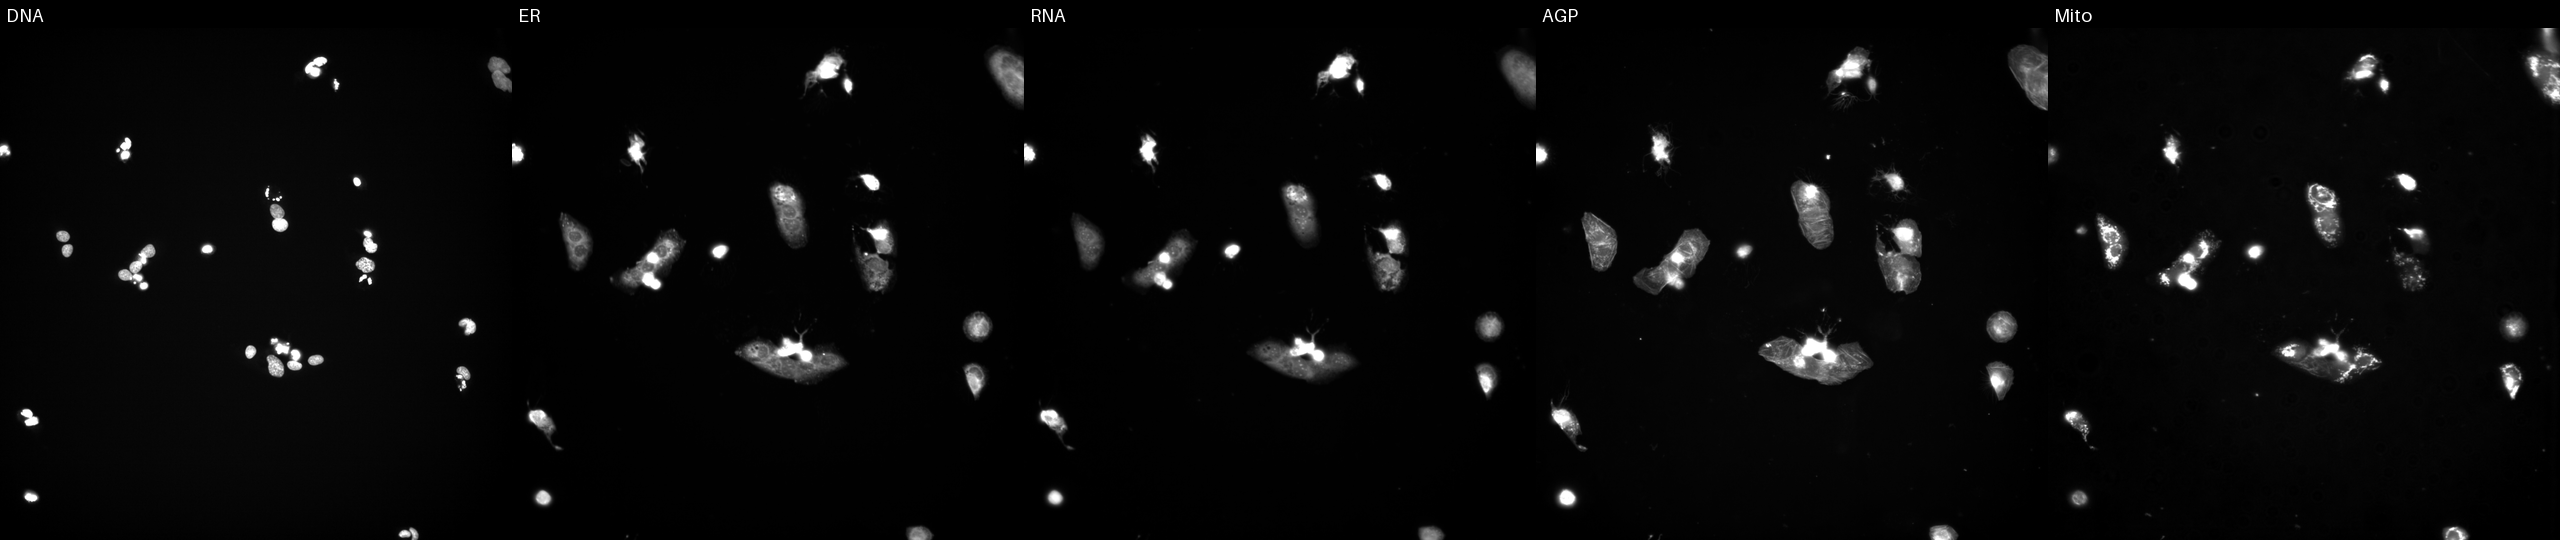
U2OS cells, Cell Painting assay, perturbed with a small-molecule compound (InChIKey RVAQIUULWULRNW-UHFFFAOYSA-N) (JUMP id JCP2022_080920). Channels (left→right): DNA, ER, RNA, AGP, and Mito. Each panel is percentile-stretched 16-bit fluorescence.